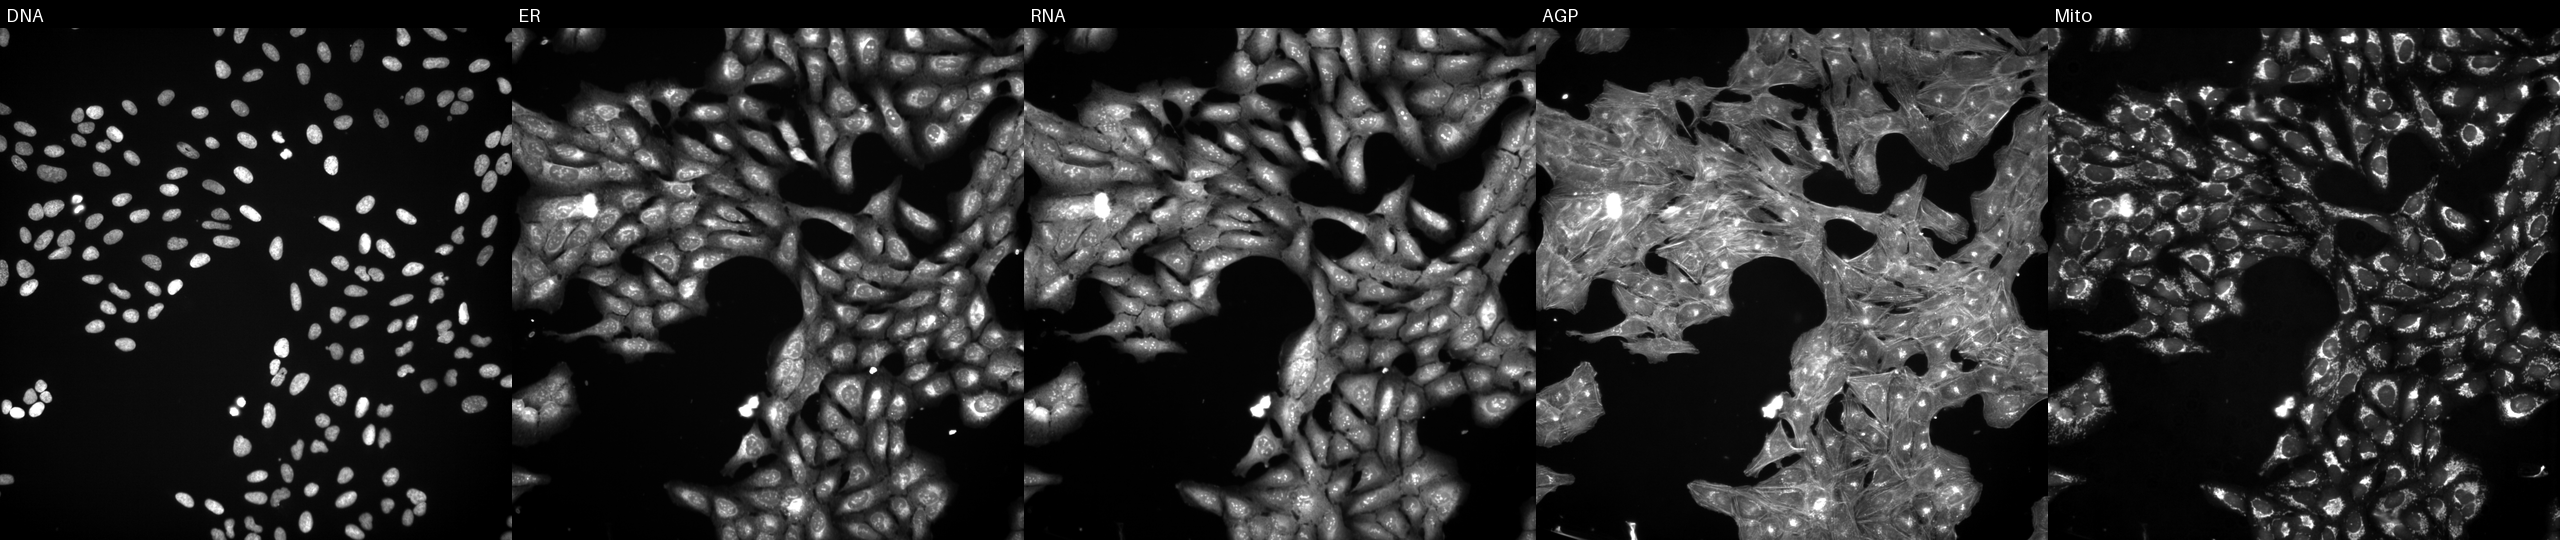
JUMP Cell Painting — TARGET2 plate. U2OS cells treated with a small-molecule compound (InChIKey LLVZBTWPGQVVLW-UHFFFAOYSA-N) (JUMP id JCP2022_050271). The five panels, left to right, show DNA (nuclei); ER (endoplasmic reticulum); RNA (nucleoli and cytoplasmic RNA); AGP (actin cytoskeleton, Golgi, and plasma membrane); Mito (mitochondria).